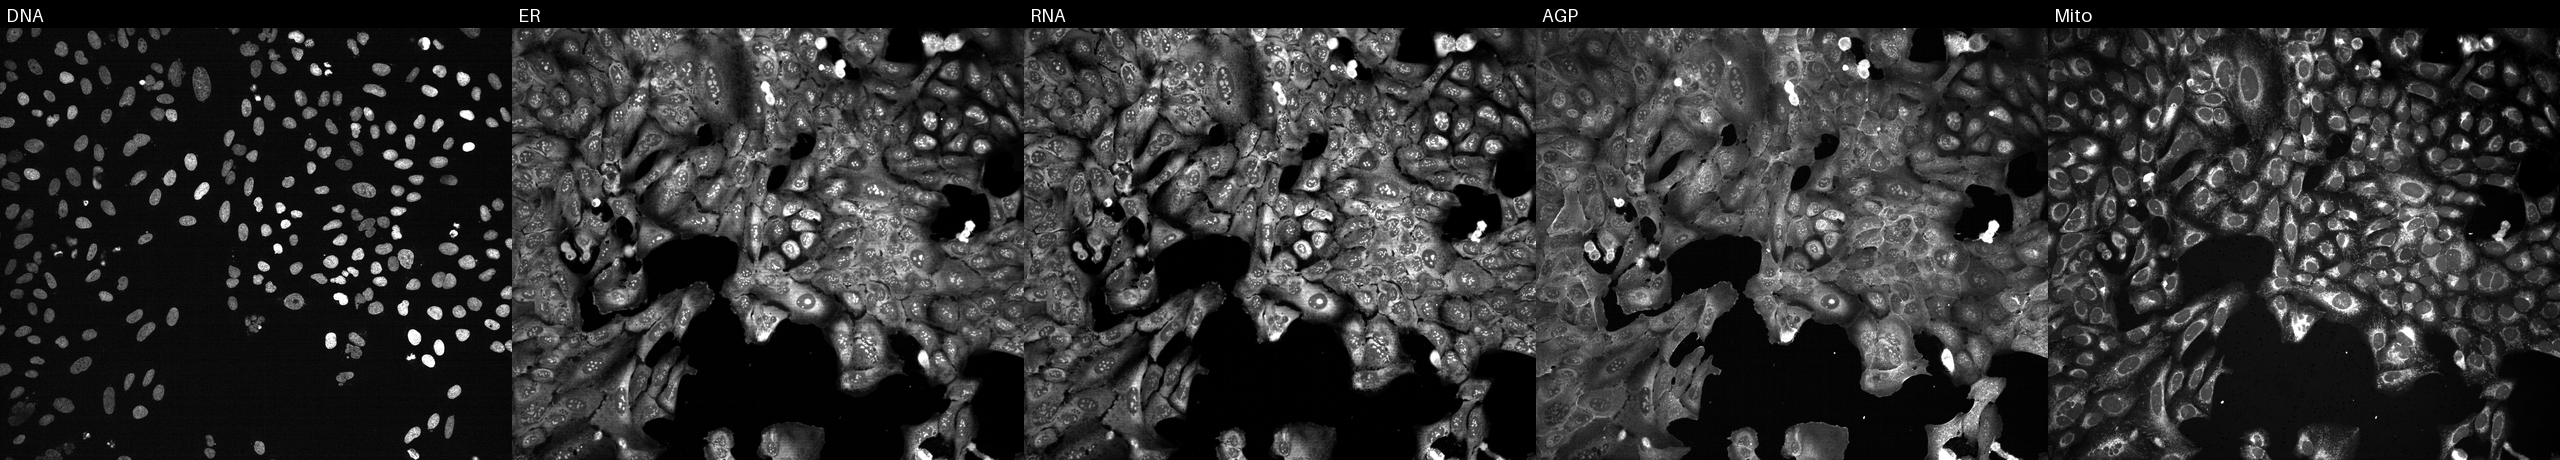
This image strip shows the five Cell Painting channels for a single field of U2OS cells with ABCD4 knocked out by CRISPR (JUMP id JCP2022_800053). Panels show, left to right, Hoechst 33342, concanavalin A, SYTO 14, phalloidin and WGA, MitoTracker.